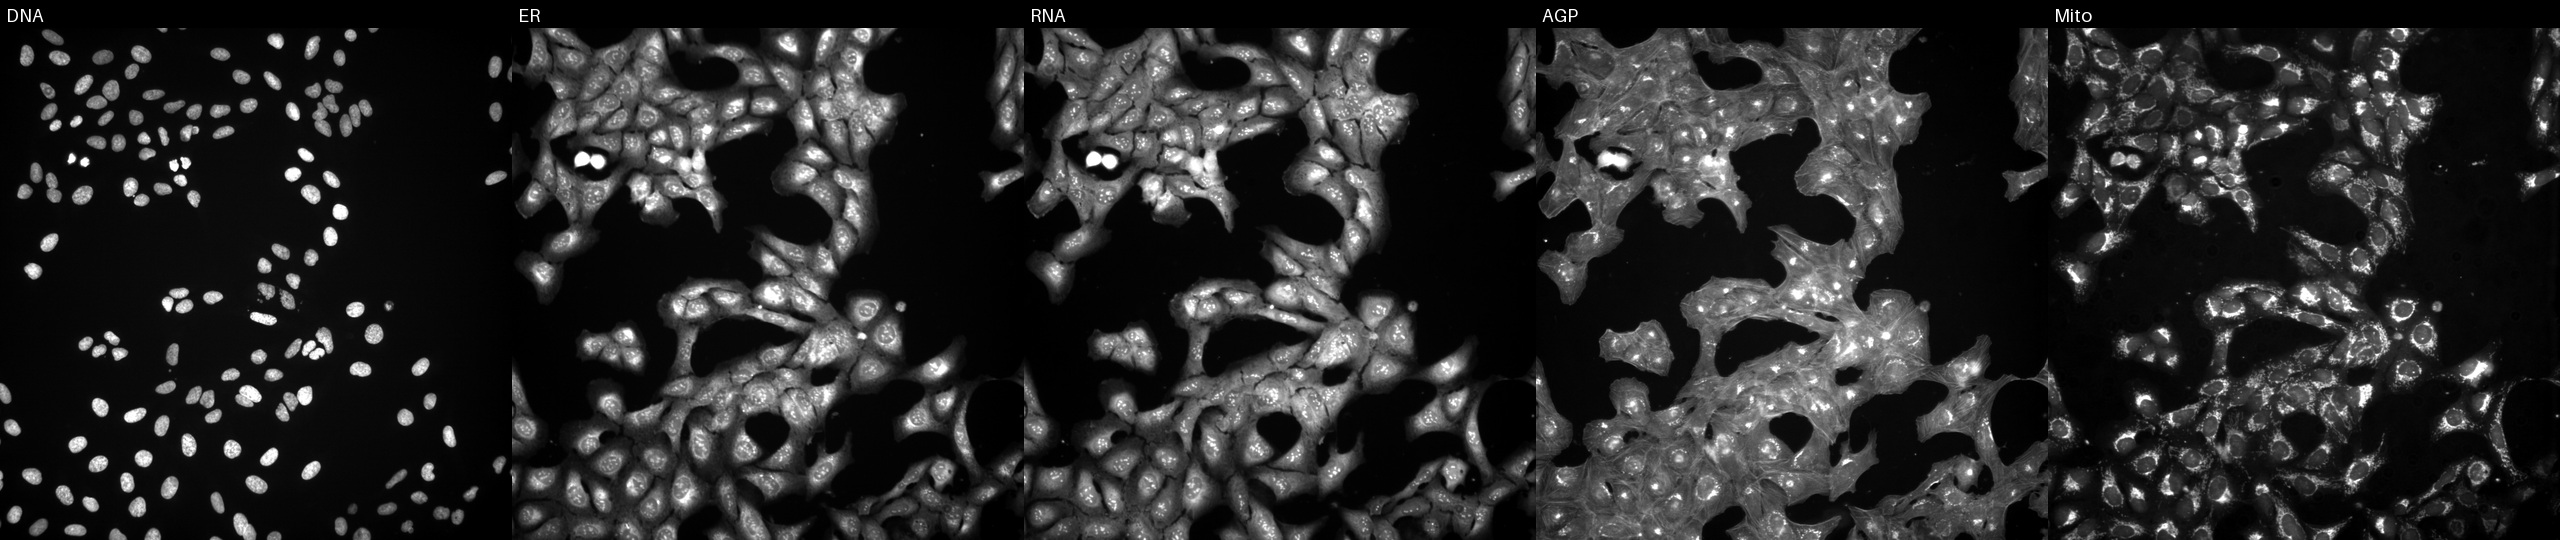
Channels (left→right): DNA, ER, RNA, AGP, and Mito. U2OS osteosarcoma cells exposed to a small-molecule compound (InChIKey AUMHDRMJJNZTPB-UHFFFAOYSA-N). Cell Painting assay, JUMP-CP dataset.